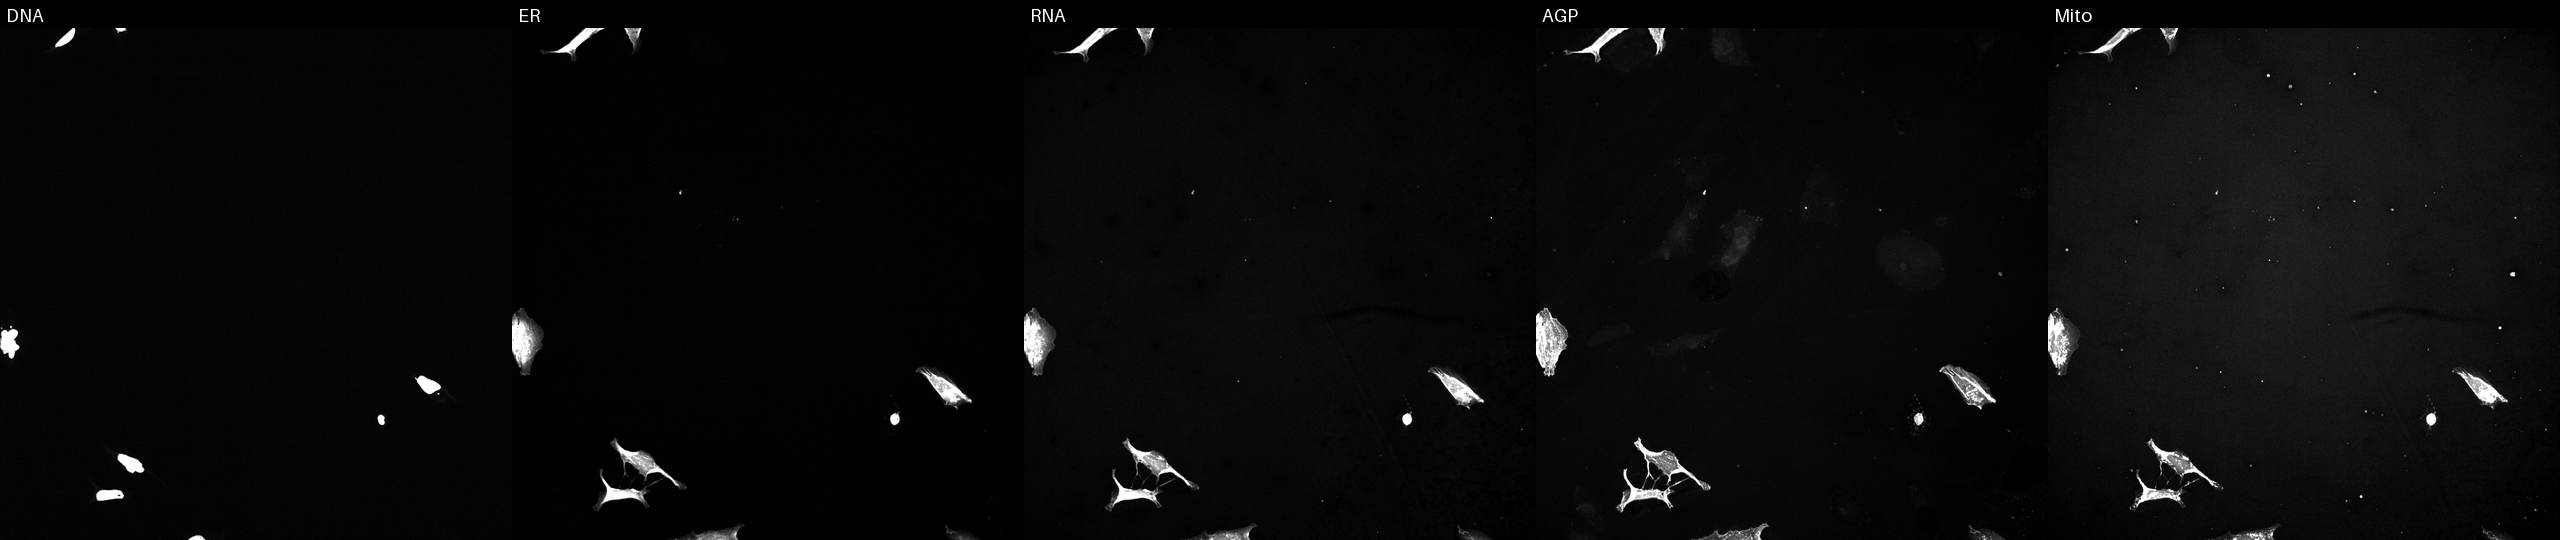
High-content fluorescence microscopy (Cell Painting). Cell line: U2OS. Perturbation: exposed to a small-molecule compound (InChIKey MJSHVHLADKXCML-UHFFFAOYSA-N). Panels show, left to right, DNA (nuclei); ER (endoplasmic reticulum); RNA (nucleoli and cytoplasmic RNA); AGP (actin cytoskeleton, Golgi, and plasma membrane); Mito (mitochondria).